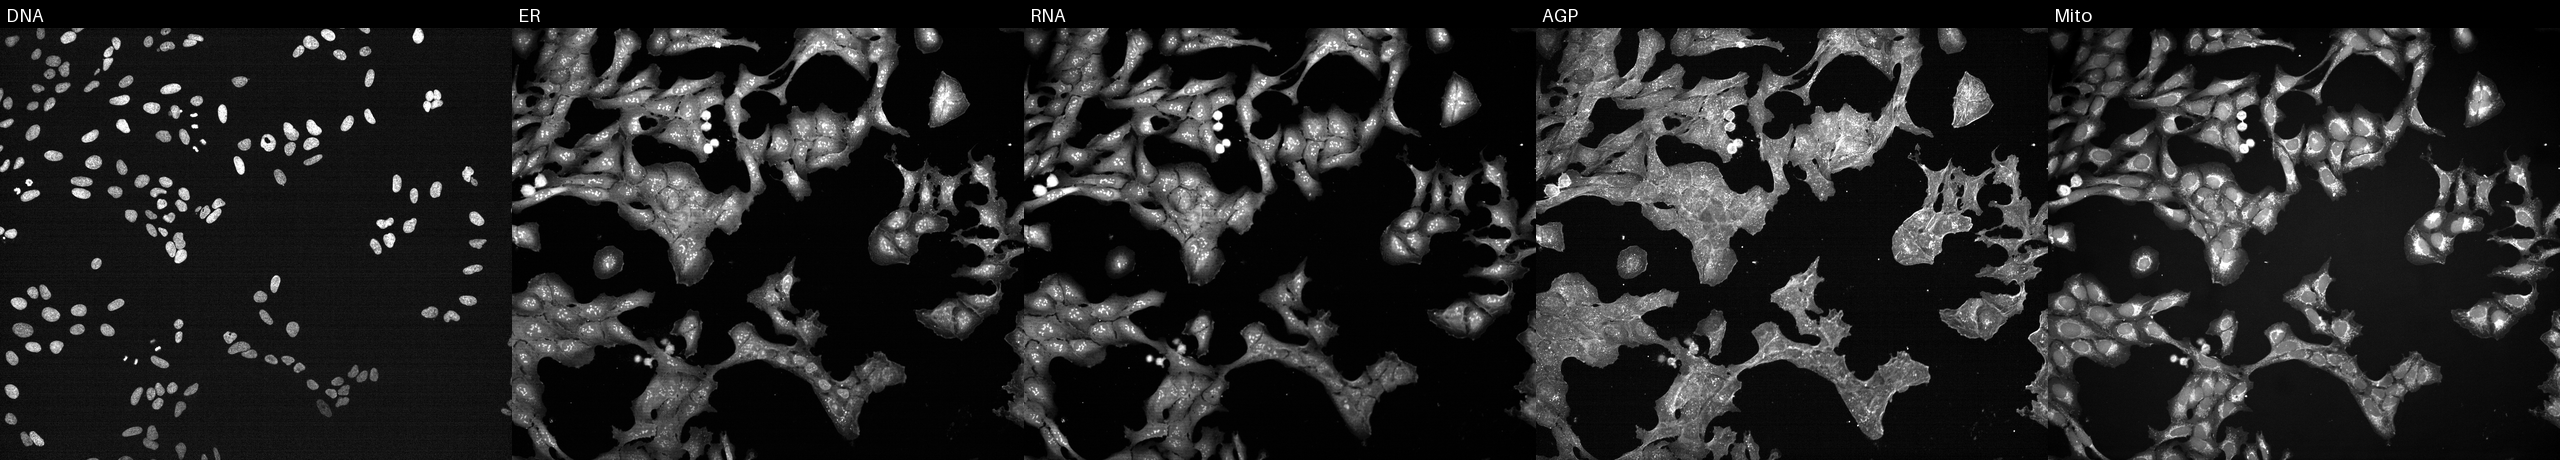
Five-channel Cell Painting image of U2OS cells exposed to a small-molecule compound (InChIKey IIXWYSCJSQVBQM-UHFFFAOYSA-N) (JUMP id JCP2022_035351). Channels (left→right): DNA, ER, RNA, AGP, and Mito.